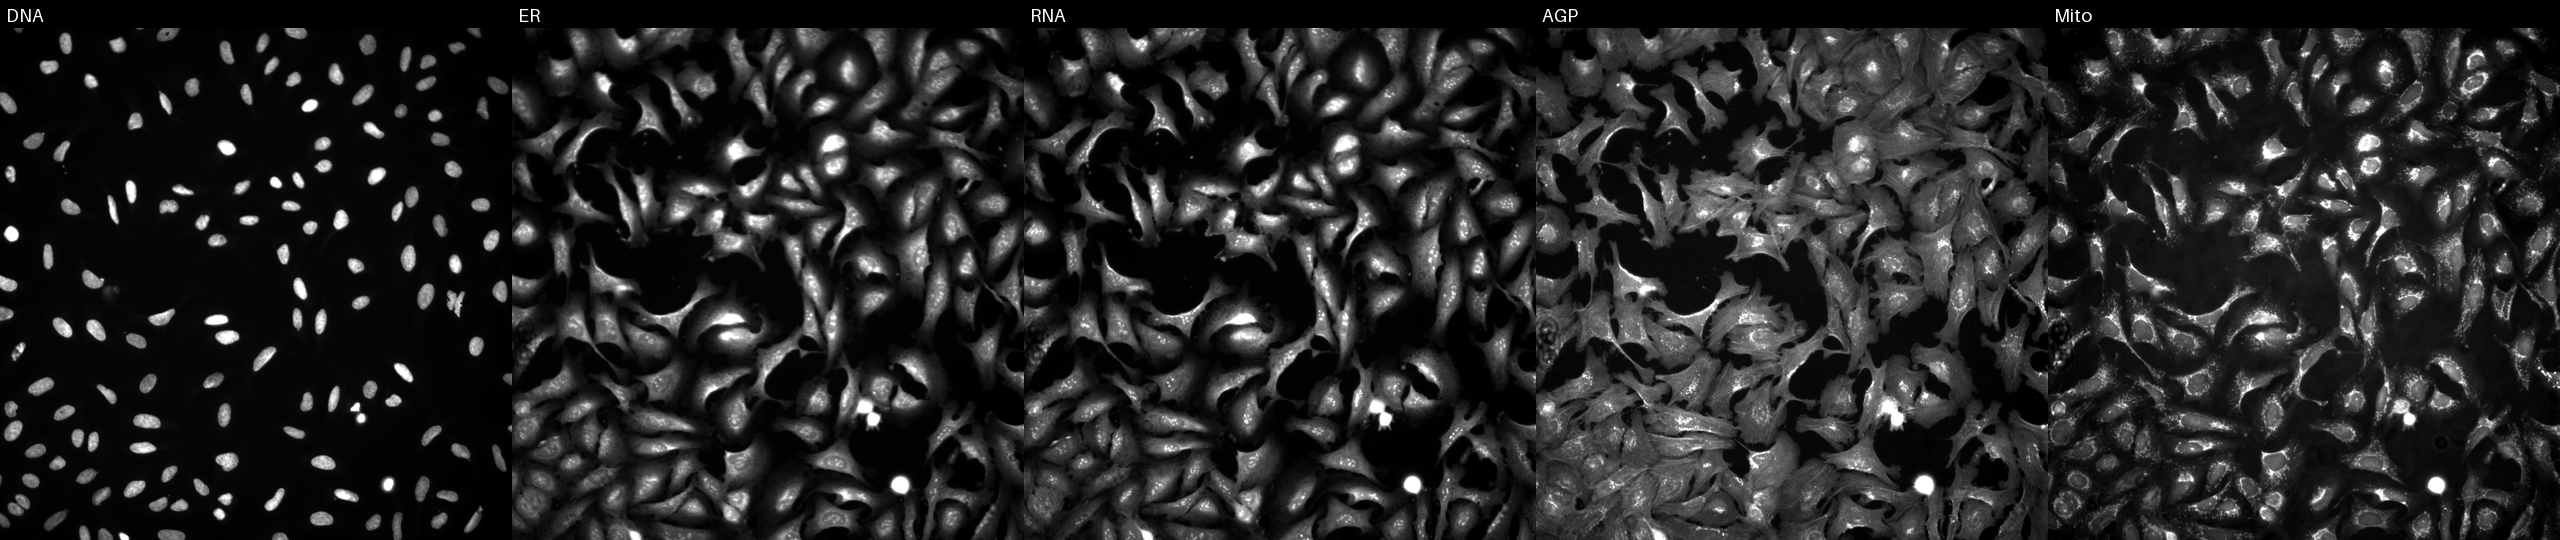
This image strip shows the five Cell Painting channels for a single field of U2OS cells overexpressing ACVRL1 via ORF transduction. From left to right: DNA (nuclei); ER (endoplasmic reticulum); RNA (nucleoli and cytoplasmic RNA); AGP (actin cytoskeleton, Golgi, and plasma membrane); Mito (mitochondria).